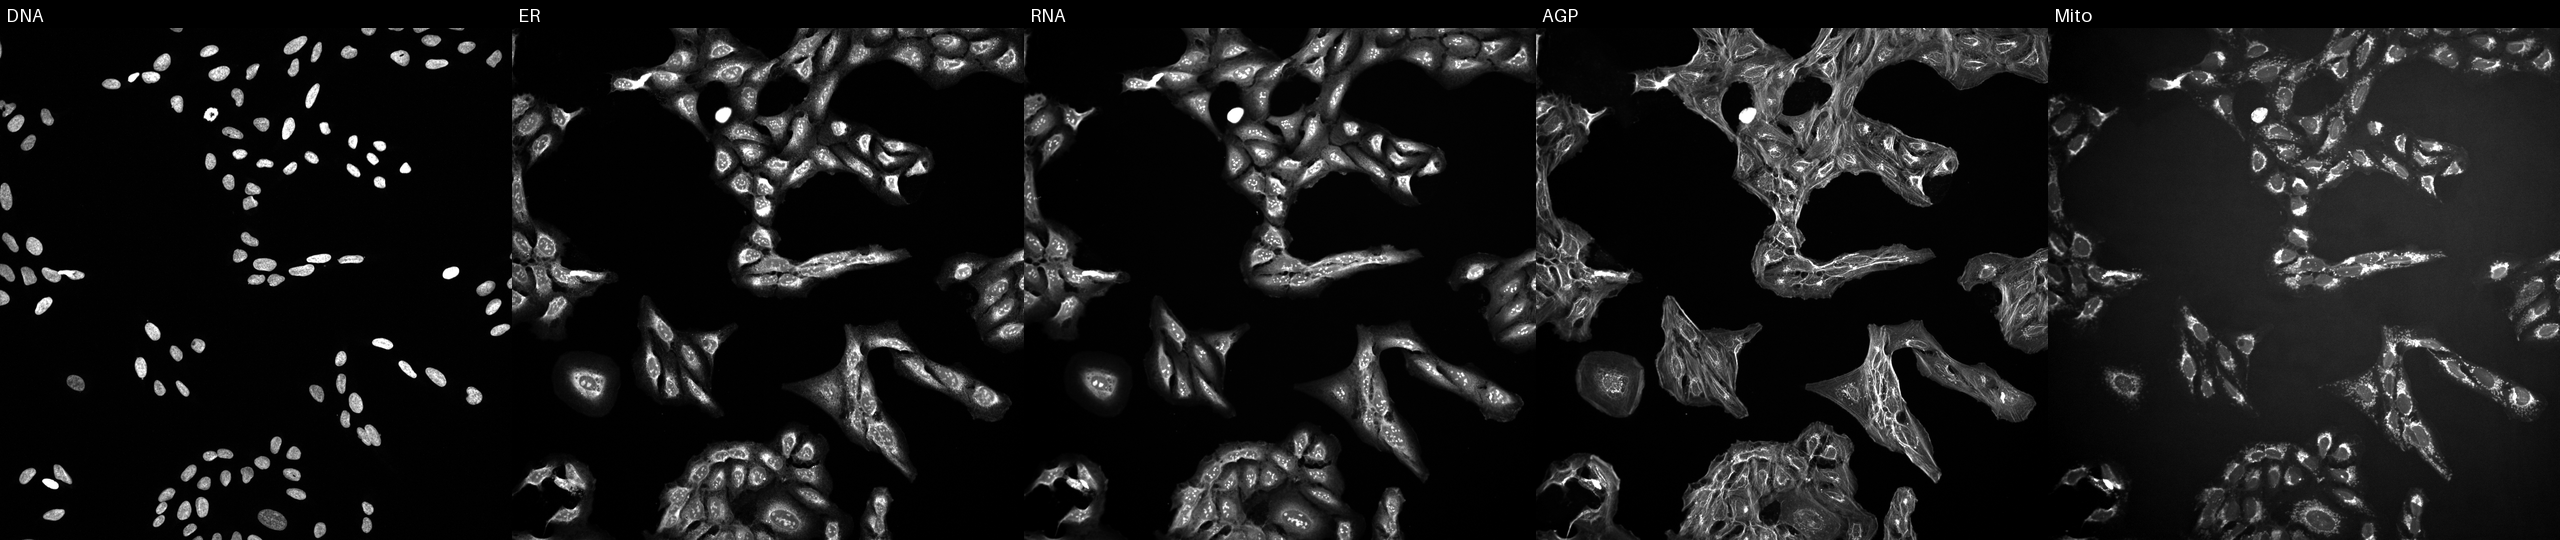
Channels (left→right): Hoechst 33342, concanavalin A, SYTO 14, phalloidin and WGA, MitoTracker. U2OS osteosarcoma cells treated with a small-molecule compound (InChIKey LENZDBCJOHFCAS-UHFFFAOYSA-N). Cell Painting assay, JUMP-CP dataset. Source 10, plate Dest210727-153003, well F02.